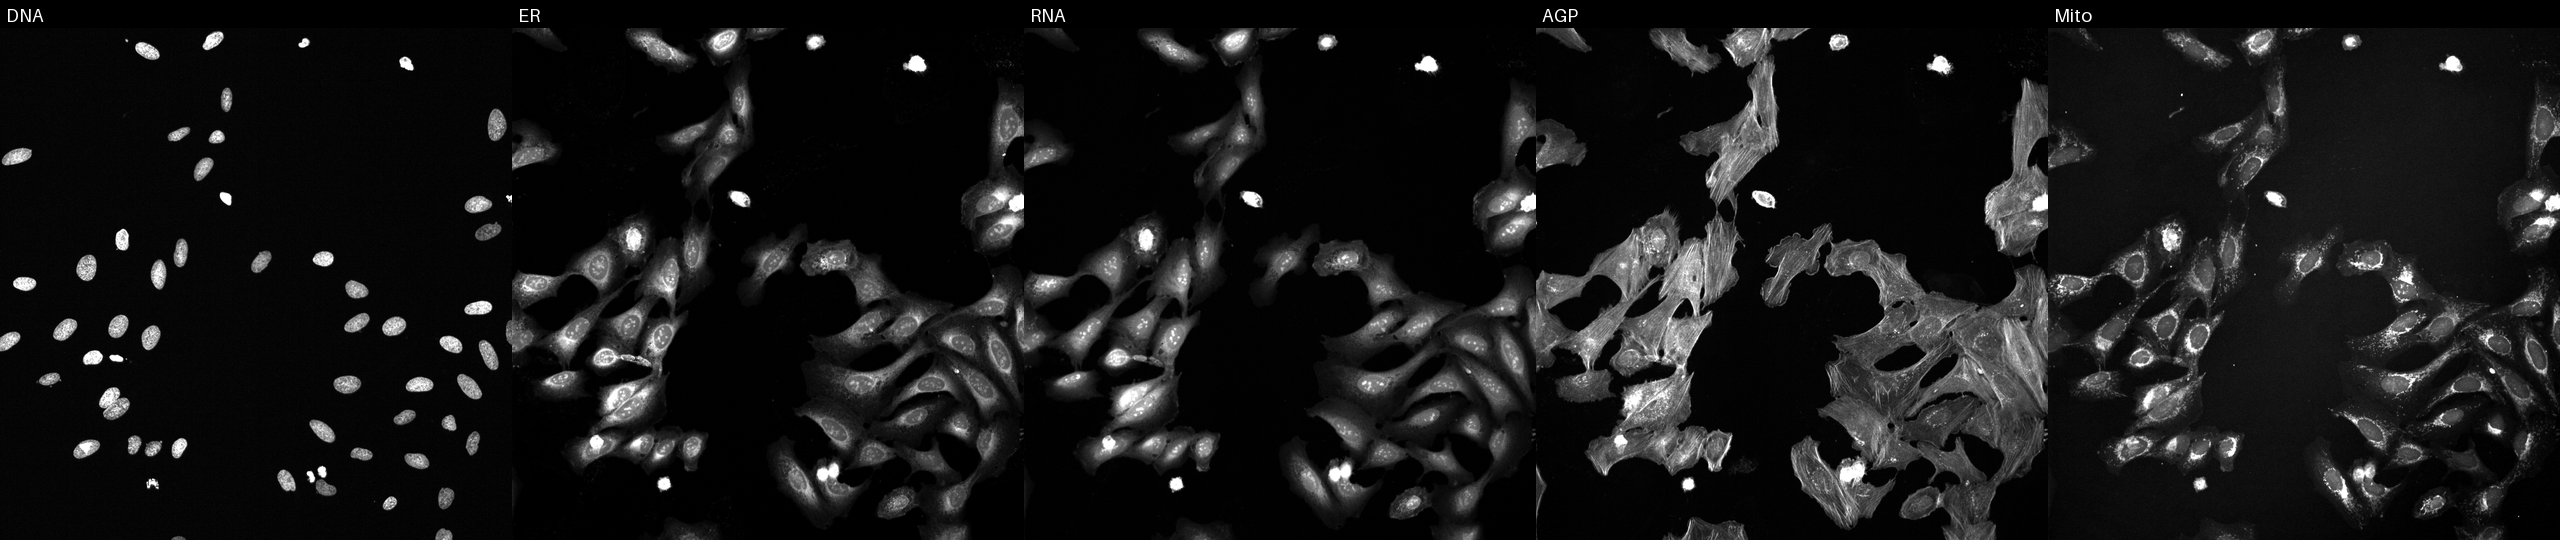
U2OS cells, Cell Painting assay, treated with a small-molecule compound (JUMP id JCP2022_032771). Panels show, left to right, Hoechst 33342, concanavalin A, SYTO 14, phalloidin and WGA, MitoTracker. Each panel is percentile-stretched 16-bit fluorescence.